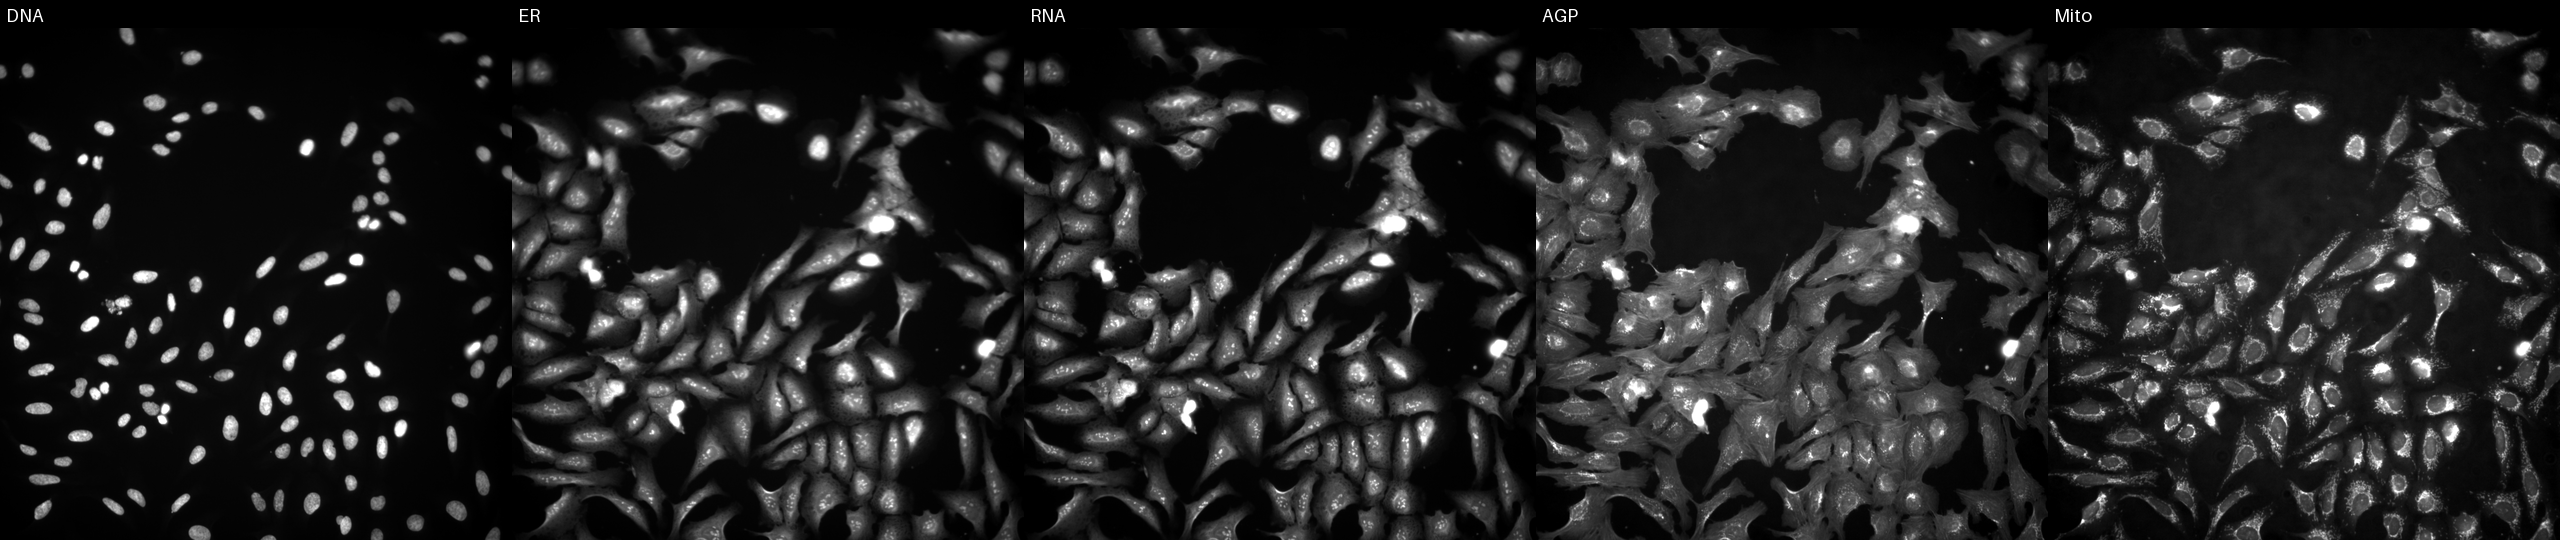
Five-channel Cell Painting image of U2OS cells overexpressing TRIM29 via ORF transduction (JUMP id JCP2022_907405). From left to right: DNA (nuclei); ER (endoplasmic reticulum); RNA (nucleoli and cytoplasmic RNA); AGP (actin cytoskeleton, Golgi, and plasma membrane); Mito (mitochondria).